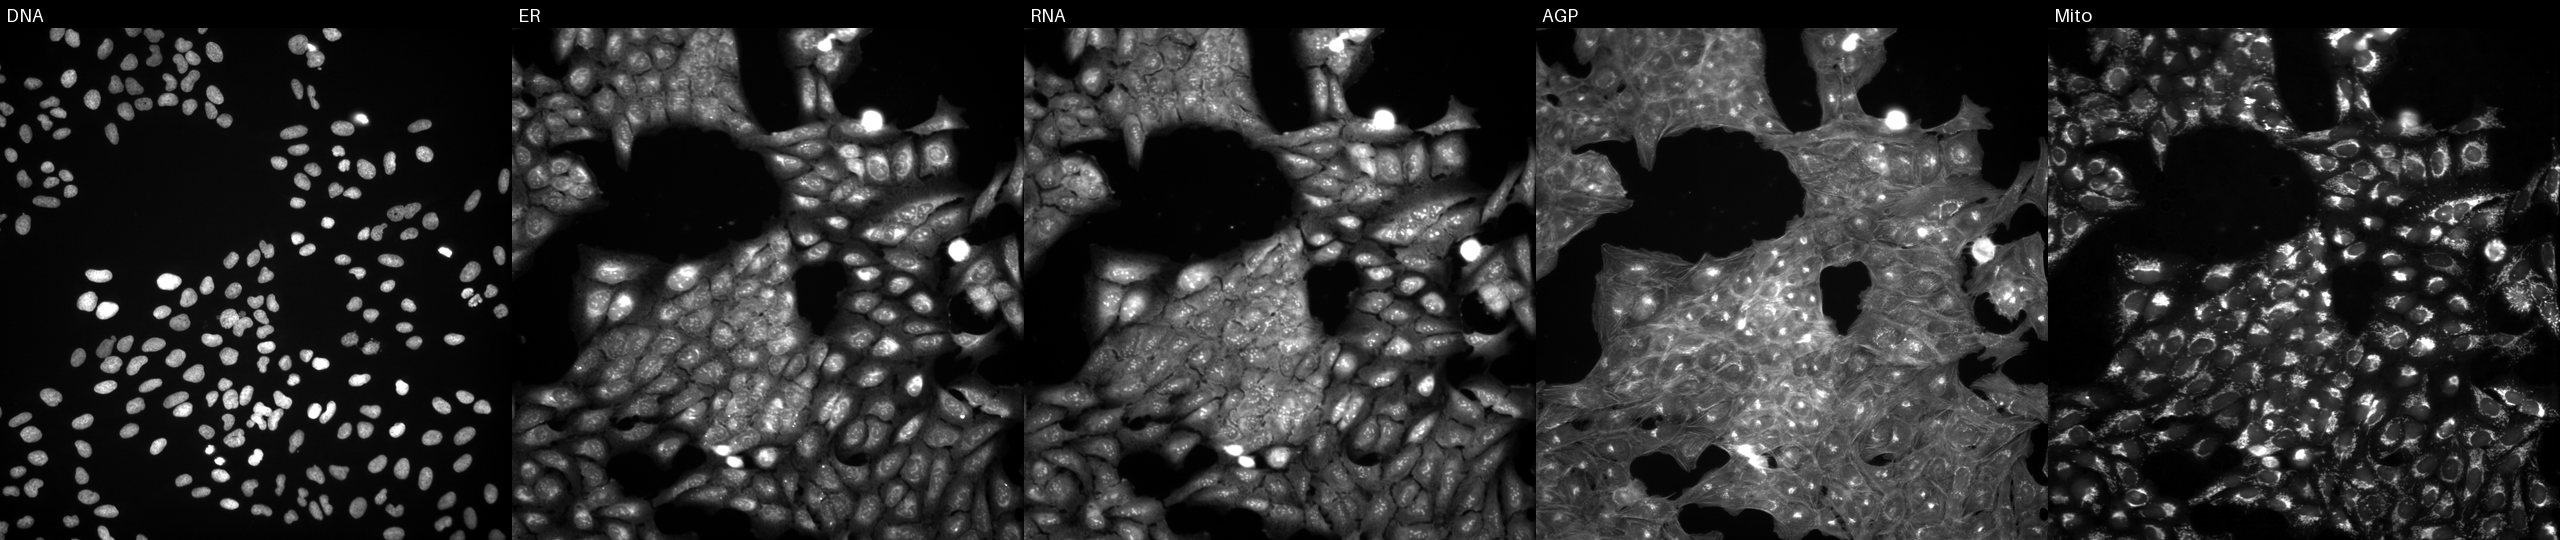
This image strip shows the five Cell Painting channels for a single field of U2OS cells in an empty control well (no perturbation) (JUMP id JCP2022_999999). Channels (left→right): Hoechst 33342, concanavalin A, SYTO 14, phalloidin and WGA, MitoTracker.